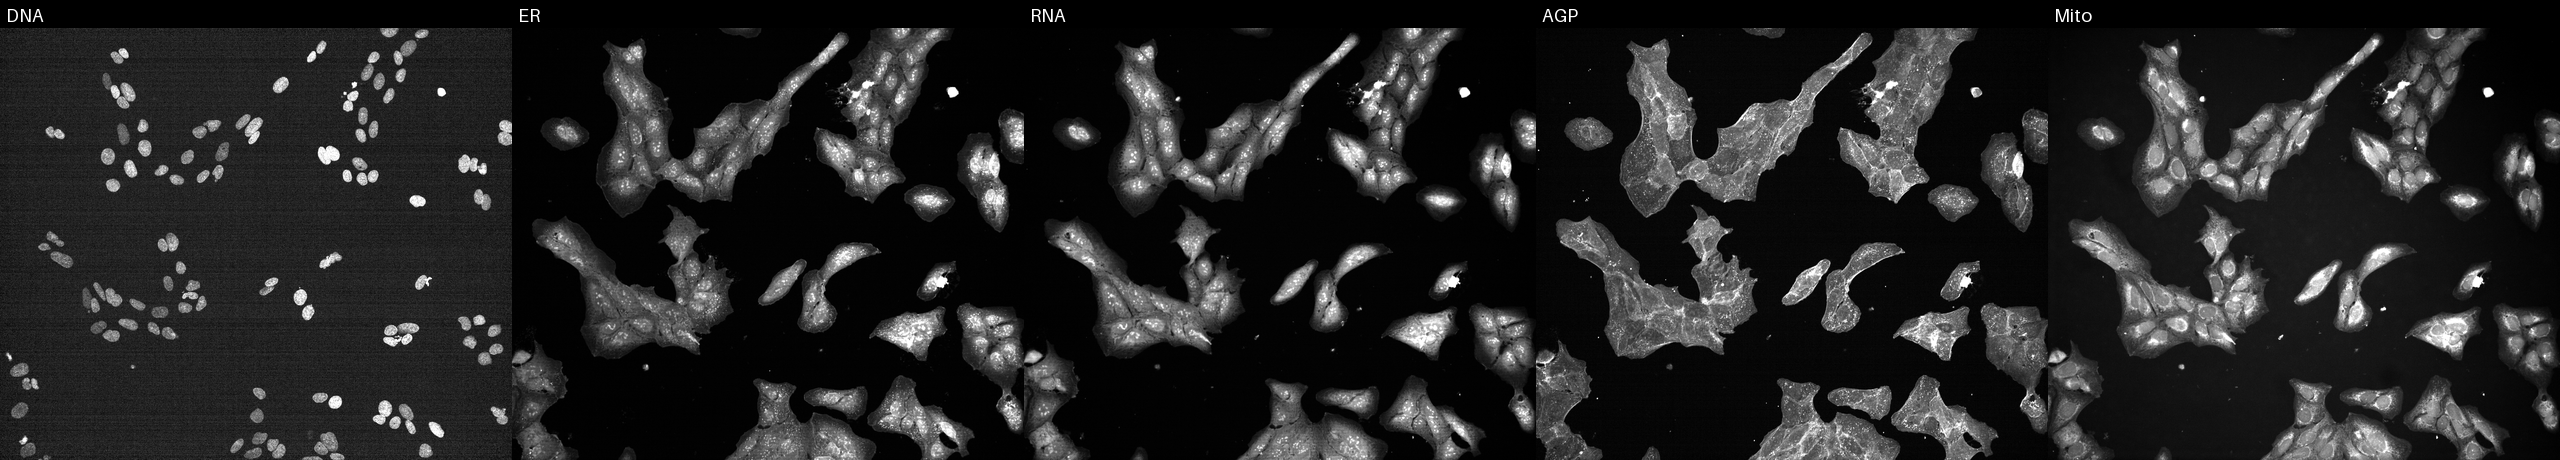
High-content fluorescence microscopy (Cell Painting). Cell line: U2OS. Perturbation: perturbed with a small-molecule compound (InChIKey PMXCMJLOPOFPBT-UHFFFAOYSA-N). From left to right: DNA (nuclei); ER (endoplasmic reticulum); RNA (nucleoli and cytoplasmic RNA); AGP (actin cytoskeleton, Golgi, and plasma membrane); Mito (mitochondria).